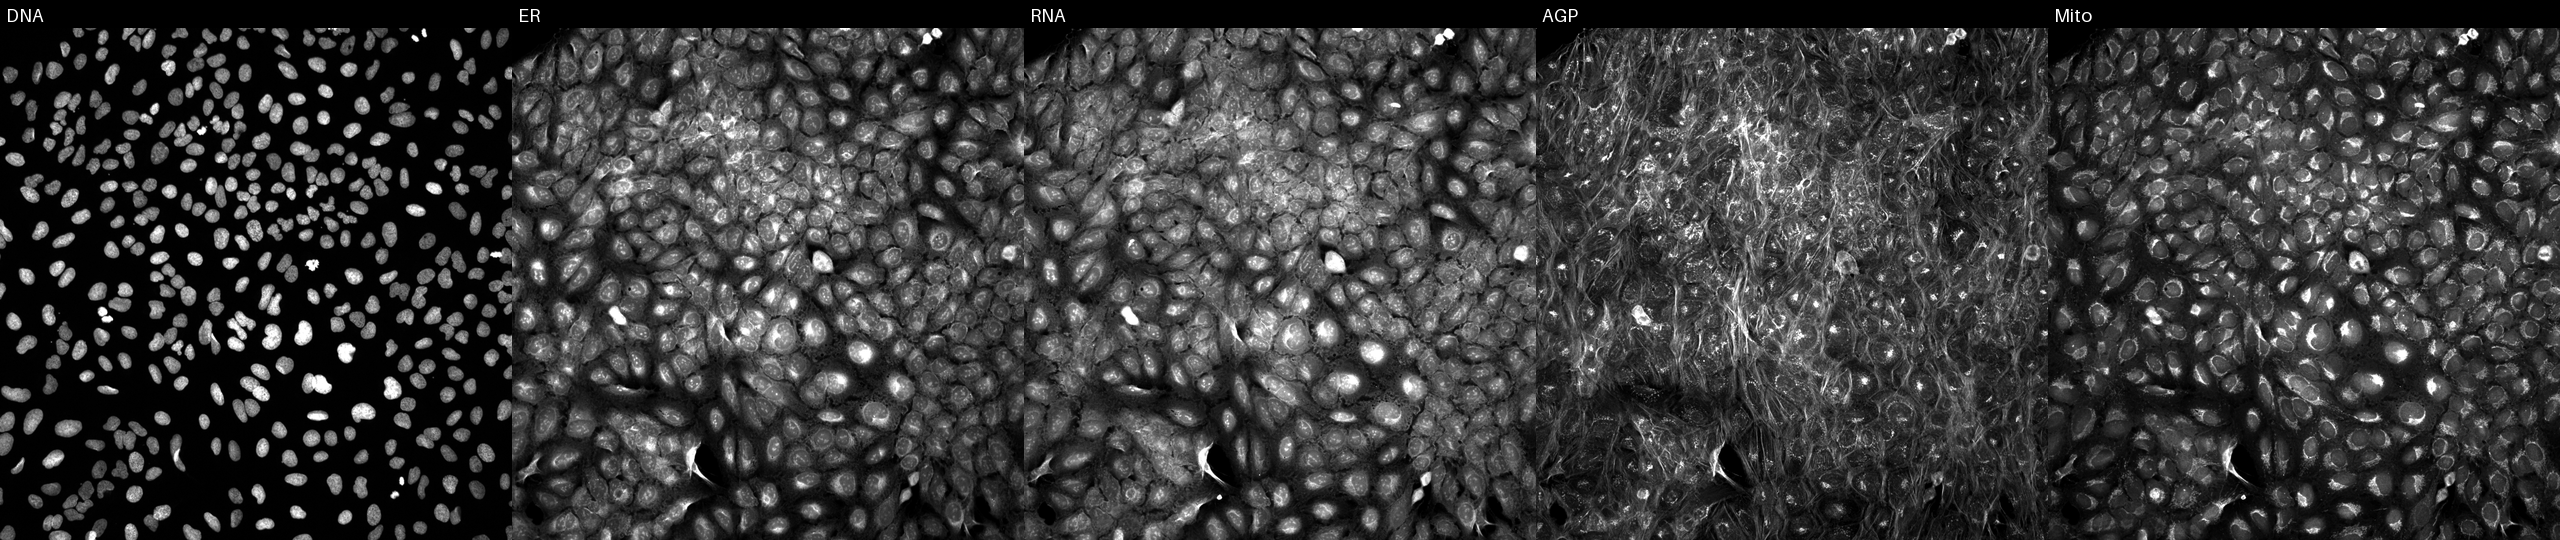
This image strip shows the five Cell Painting channels for a single field of U2OS cells exposed to a small-molecule compound (InChIKey LPGBXHWIQNZEJB-UHFFFAOYSA-N) [SMILES: Cc1ccc(-c2ccc(F)cc2COc2ccc(CCC(=O)O)cc2)cc1]. Panels show, left to right, DNA (nuclei); ER (endoplasmic reticulum); RNA (nucleoli and cytoplasmic RNA); AGP (actin cytoskeleton, Golgi, and plasma membrane); Mito (mitochondria). Source 5, plate ACPJUM012, well J21.